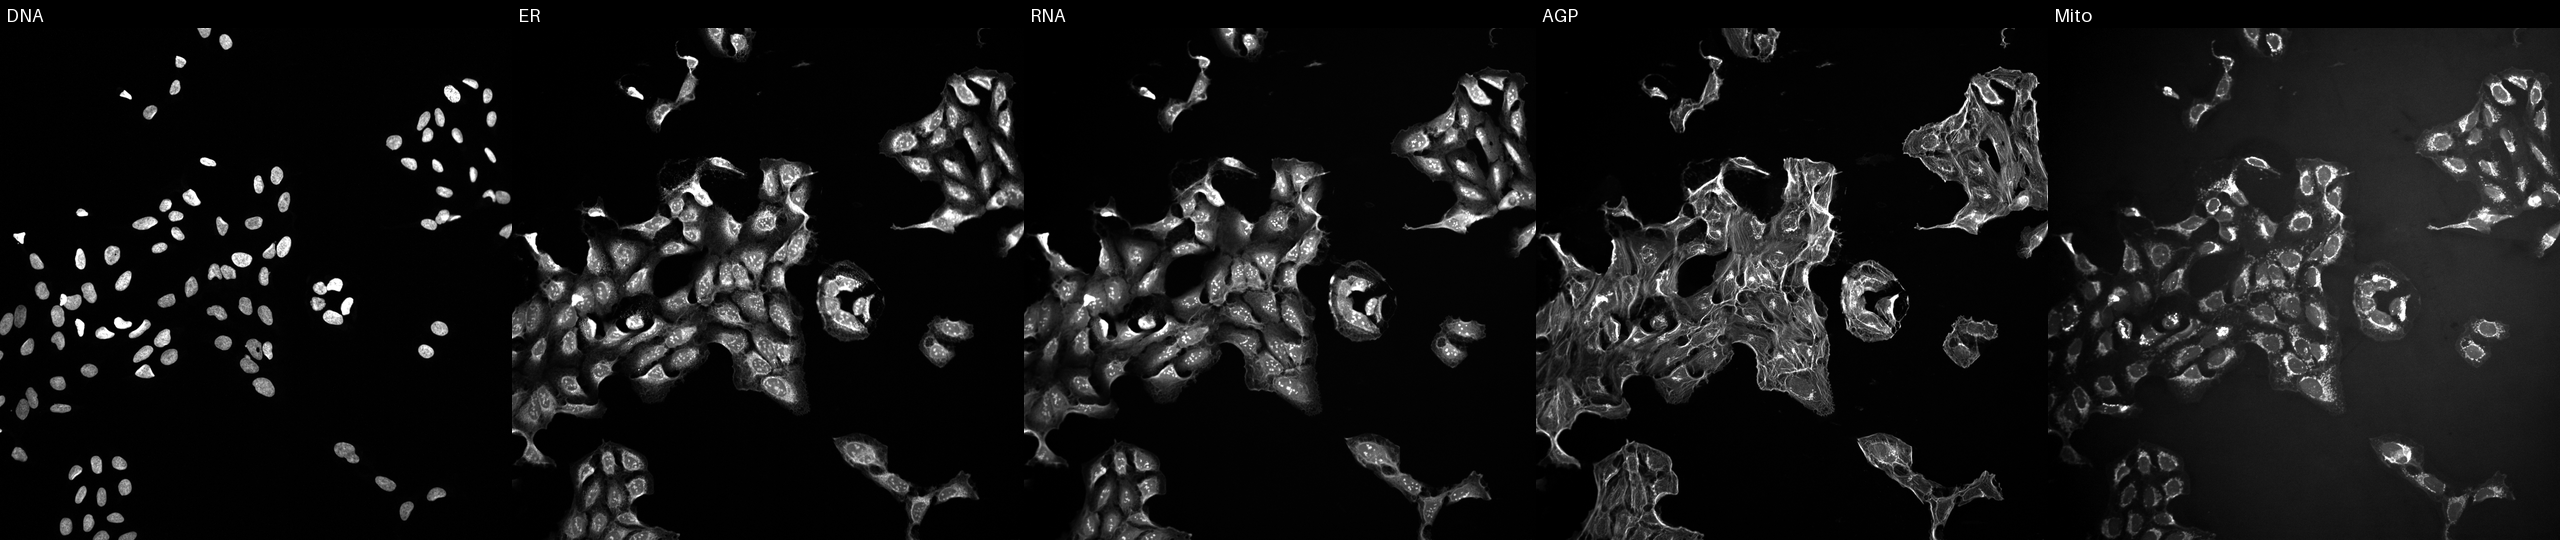
This image strip shows the five Cell Painting channels for a single field of U2OS cells treated with a small-molecule compound. Panels show, left to right, Hoechst 33342, concanavalin A, SYTO 14, phalloidin and WGA, MitoTracker. Source 10, plate Dest210726-160150, well O20.